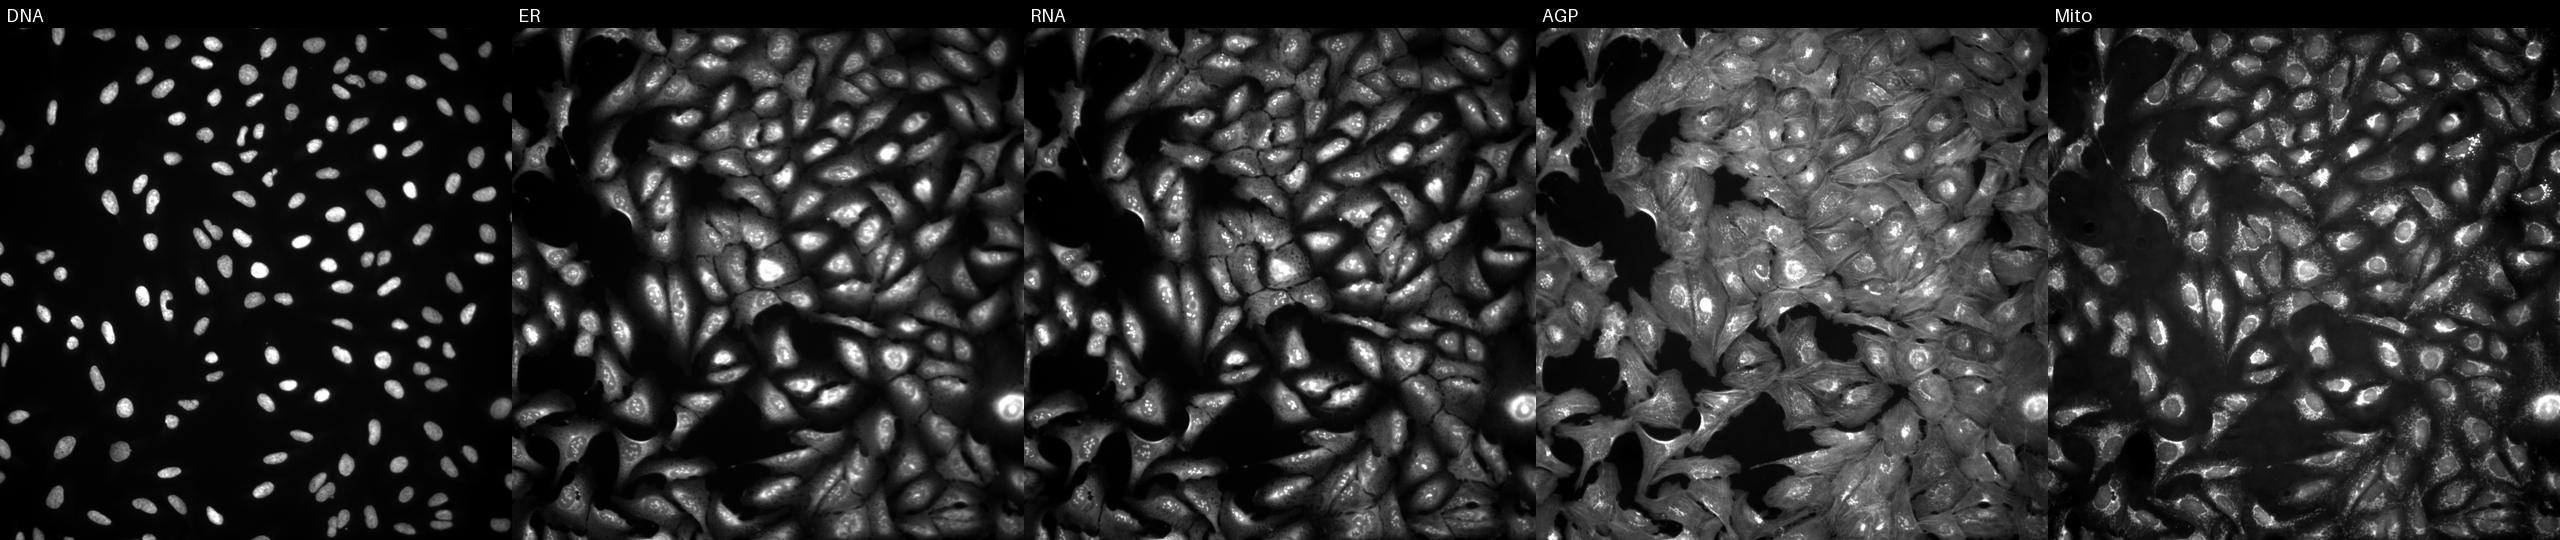
U2OS cells, Cell Painting assay, with POLH overexpressed (ORF) (JUMP id JCP2022_910293). The five panels, left to right, show Hoechst 33342, concanavalin A, SYTO 14, phalloidin and WGA, MitoTracker. Each panel is percentile-stretched 16-bit fluorescence.